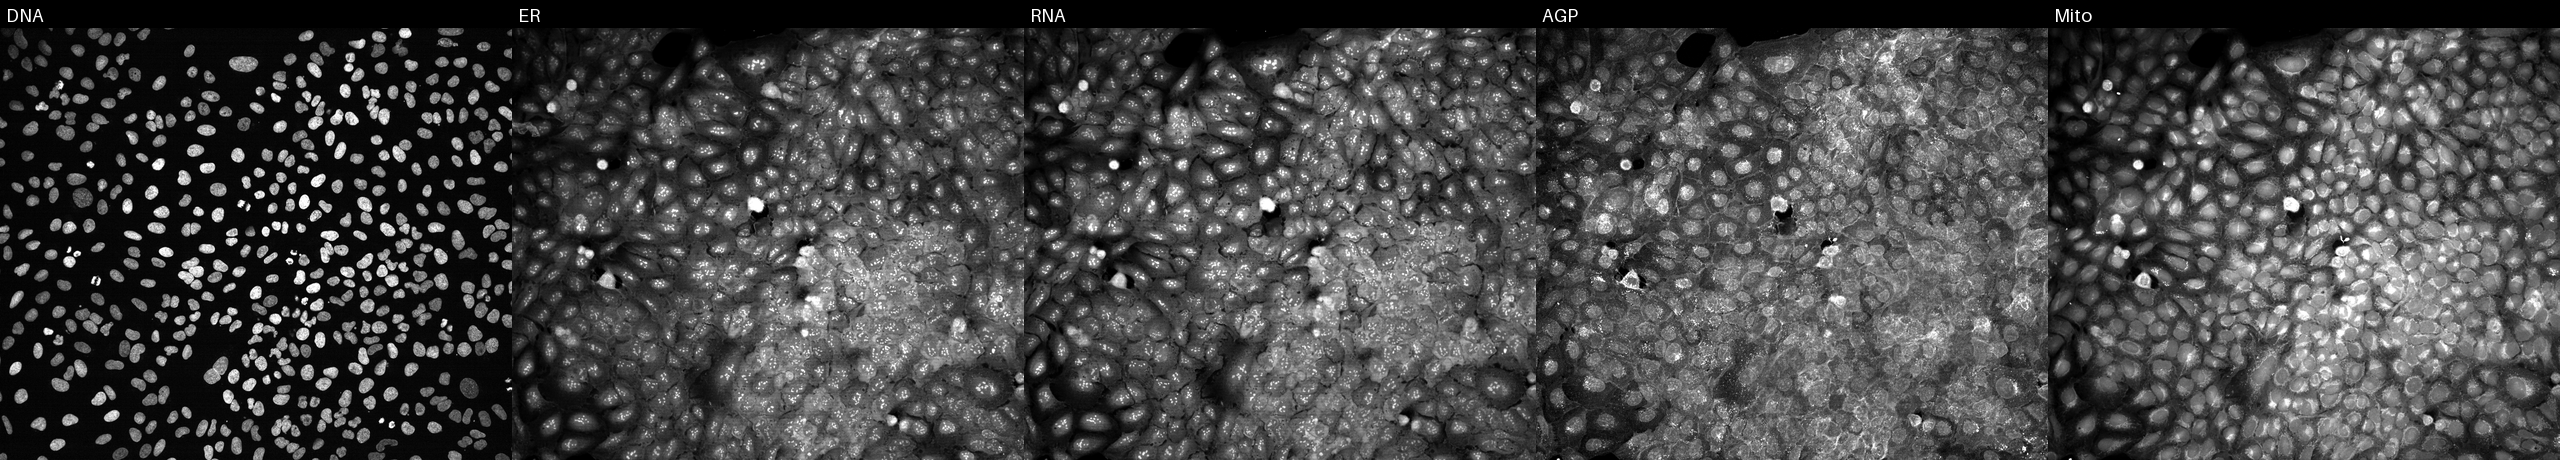
U2OS cells, Cell Painting assay, CRISPR-edited to disrupt G3BP1. The five panels, left to right, show DNA, ER, RNA, AGP, and Mito. Each panel is percentile-stretched 16-bit fluorescence.